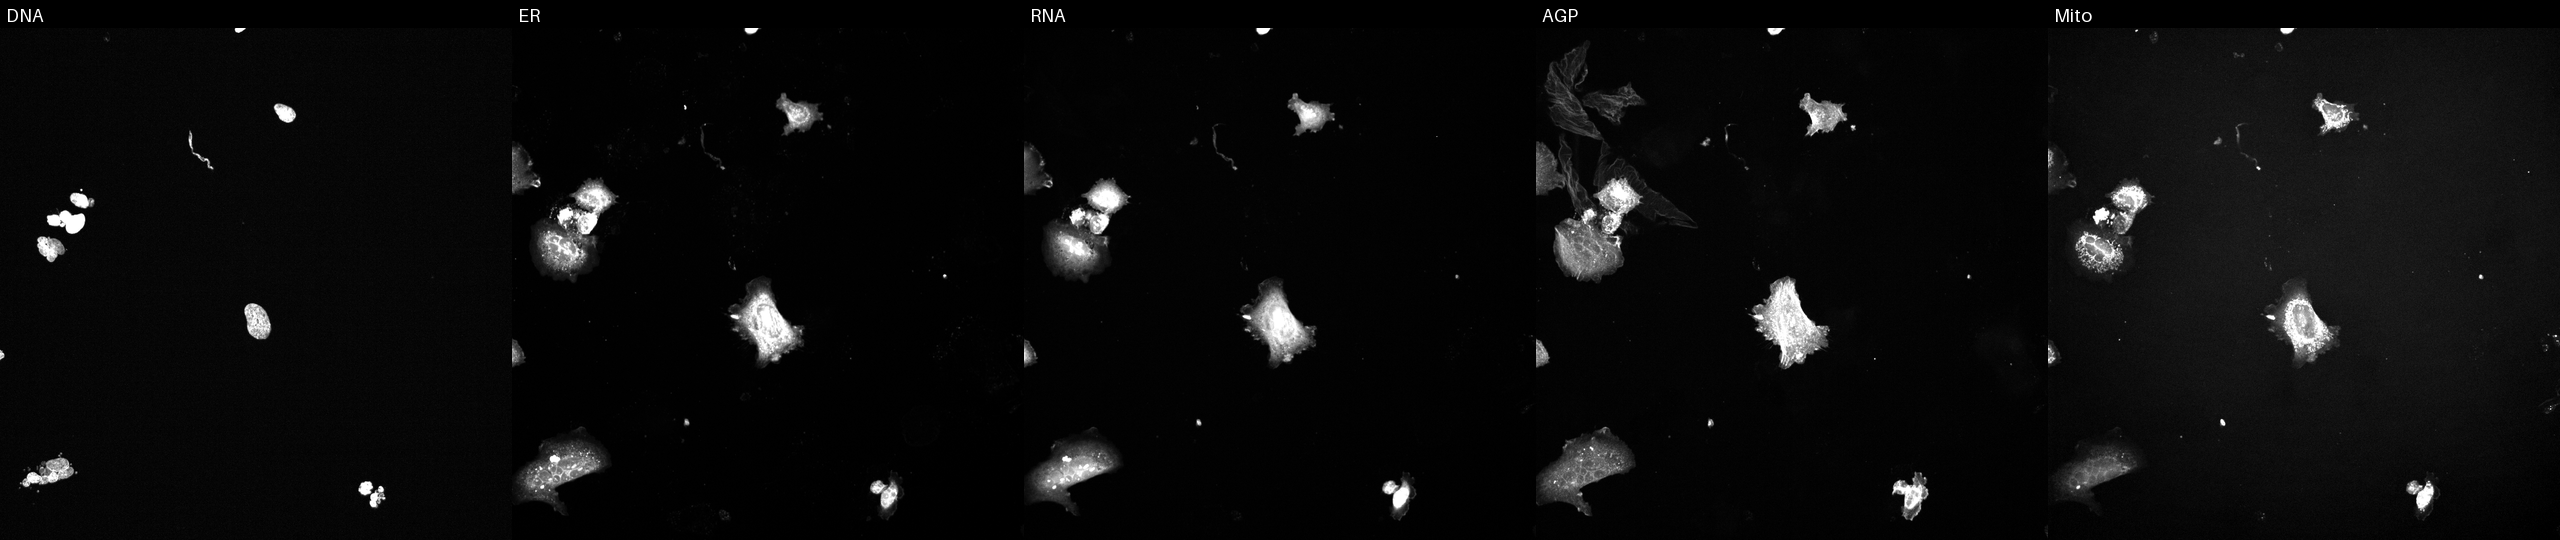
Five-channel Cell Painting image of U2OS cells perturbed with a small-molecule compound (InChIKey IAKHMKGGTNLKSZ-UHFFFAOYSA-N). Panels show, left to right, DNA, ER, RNA, AGP, and Mito. Source 6, plate 110000293081, well F19.